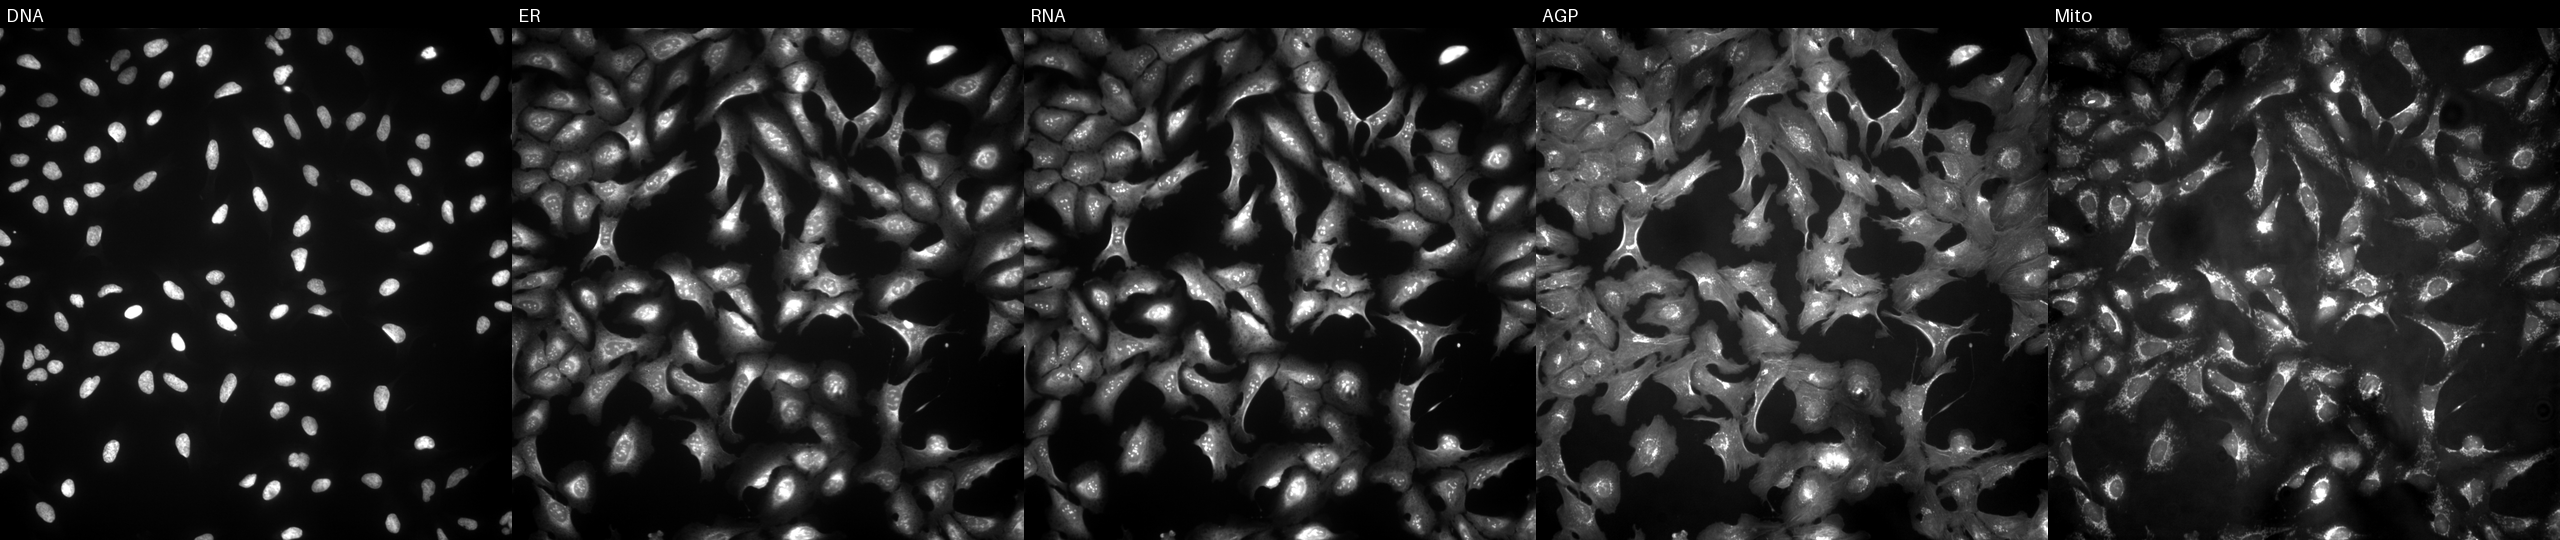
High-content fluorescence microscopy (Cell Painting). Cell line: U2OS. Perturbation: with DARS2 overexpressed (ORF) (JUMP id JCP2022_903317). From left to right: DNA, ER, RNA, AGP, and Mito.